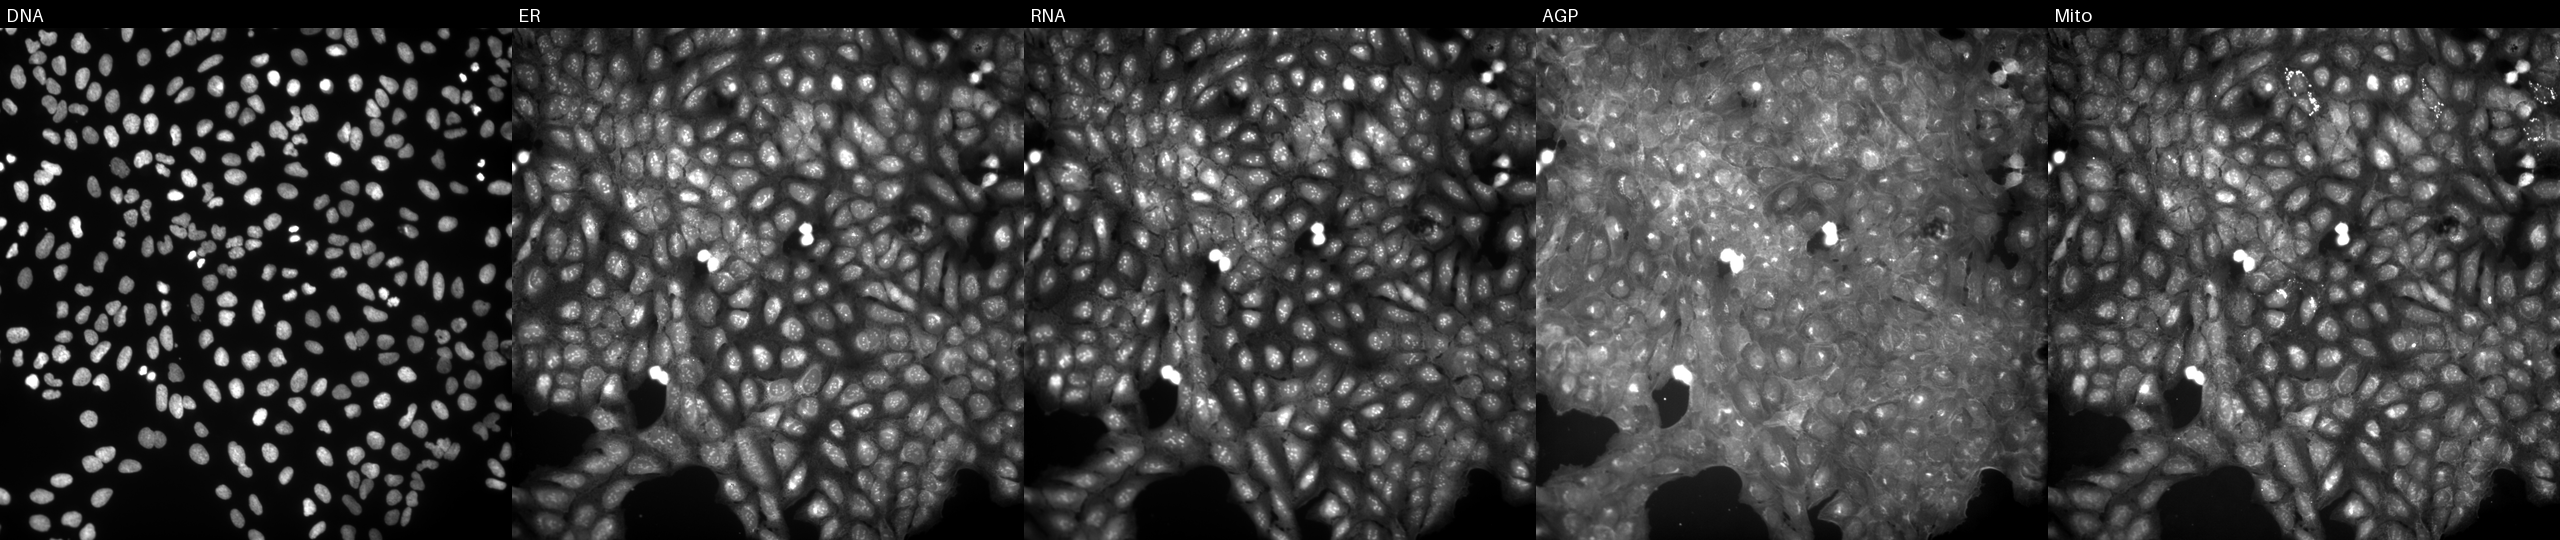
High-content fluorescence microscopy (Cell Painting). Cell line: U2OS. Perturbation: treated with a small-molecule compound. From left to right: Hoechst 33342, concanavalin A, SYTO 14, phalloidin and WGA, MitoTracker. Source 9, plate GR00003382, well T22.